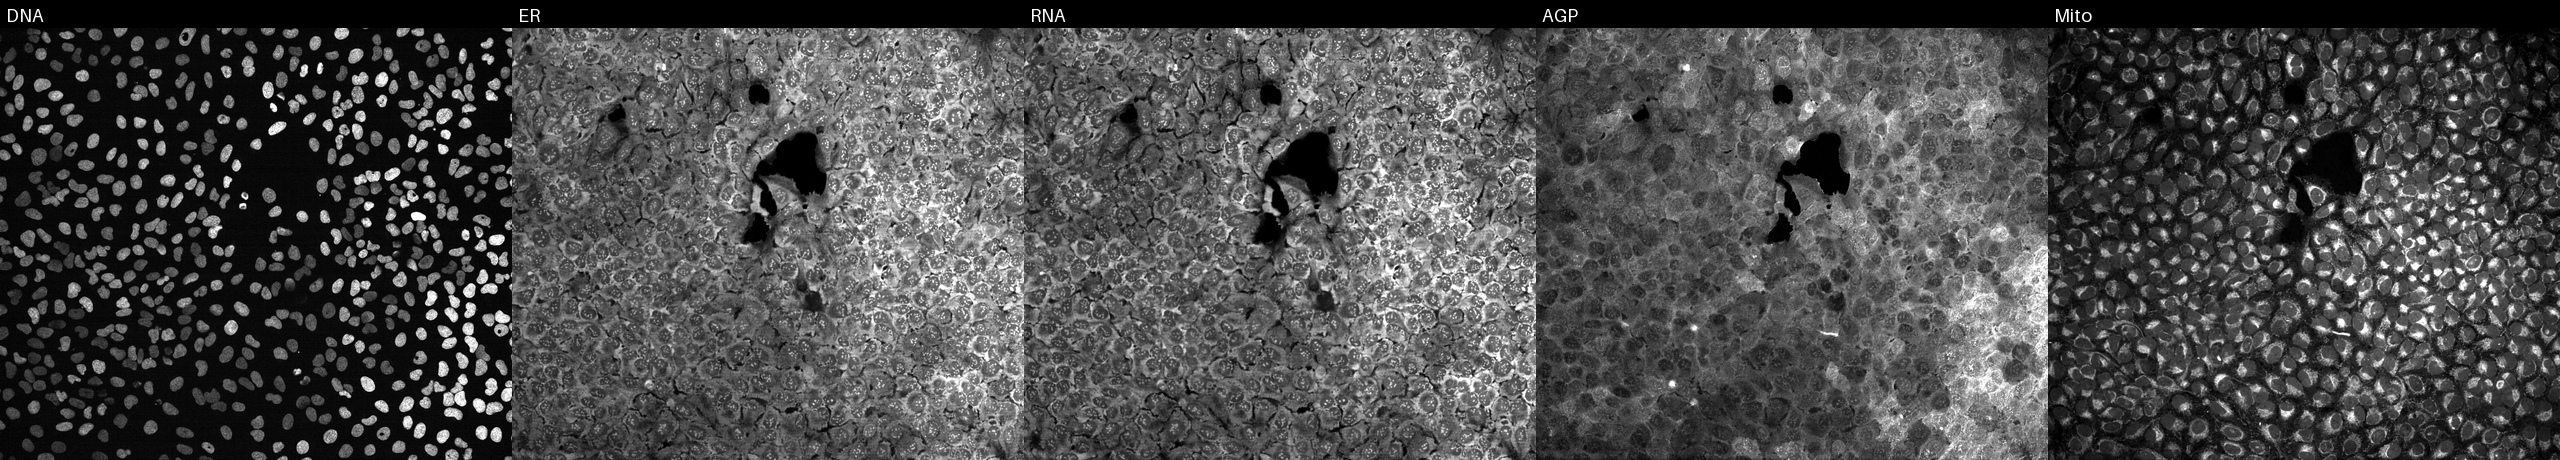
This image strip shows the five Cell Painting channels for a single field of U2OS cells treated with DMSO vehicle only (negative control) (JUMP id JCP2022_033924). Channels (left→right): DNA (nuclei); ER (endoplasmic reticulum); RNA (nucleoli and cytoplasmic RNA); AGP (actin cytoskeleton, Golgi, and plasma membrane); Mito (mitochondria).